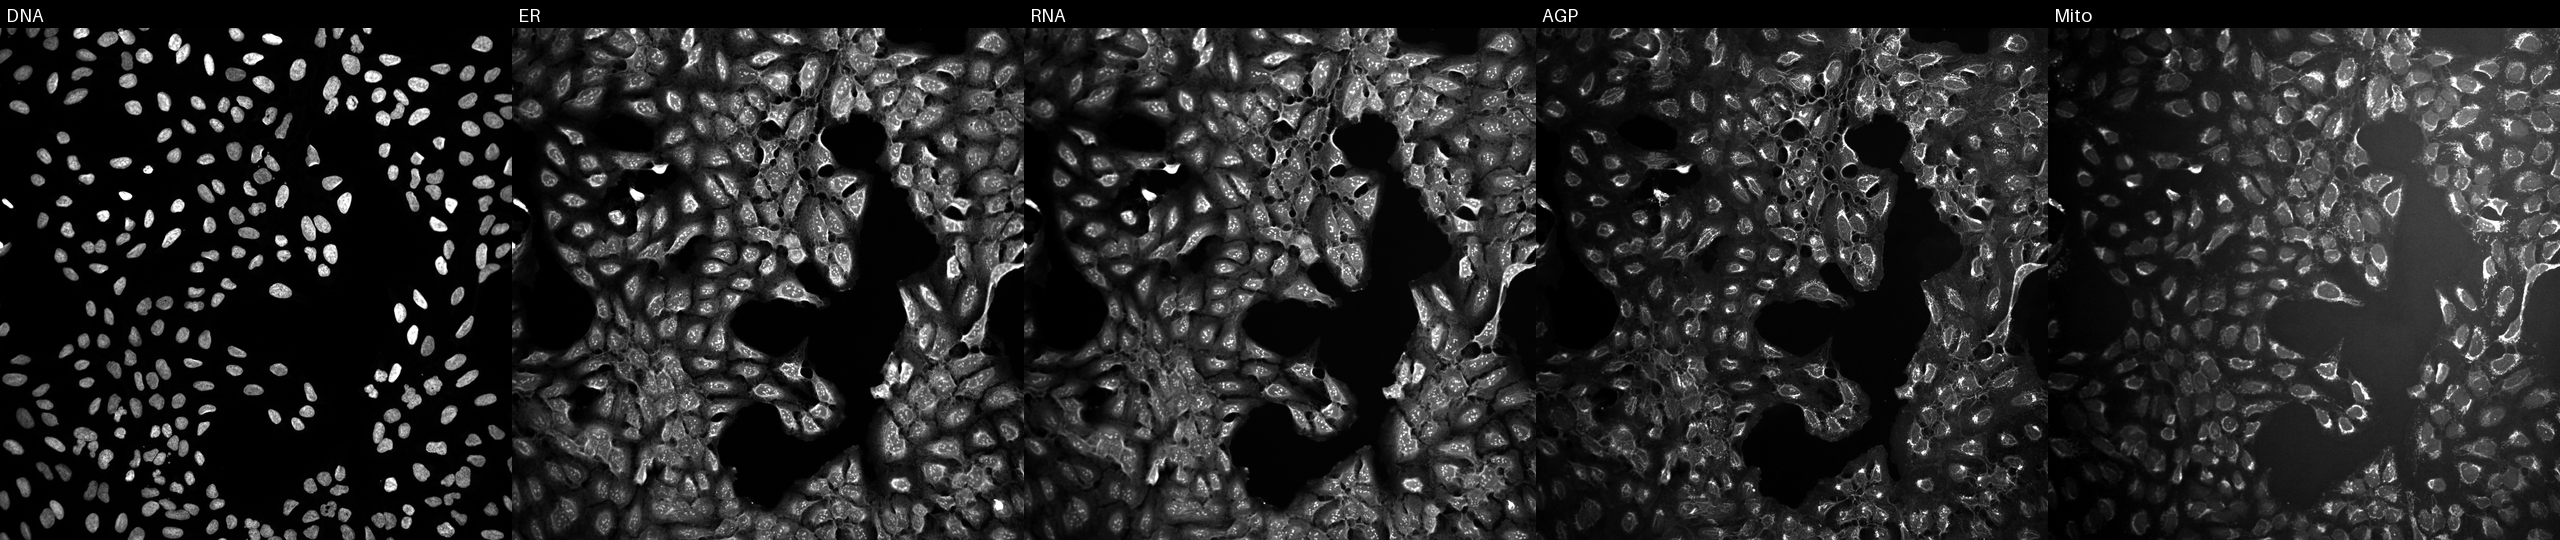
JUMP Cell Painting — TARGET2 plate. U2OS cells perturbed with a small-molecule compound (InChIKey UQNAFPHGVPVTAL-UHFFFAOYSA-N). From left to right: DNA (nuclei); ER (endoplasmic reticulum); RNA (nucleoli and cytoplasmic RNA); AGP (actin cytoskeleton, Golgi, and plasma membrane); Mito (mitochondria).